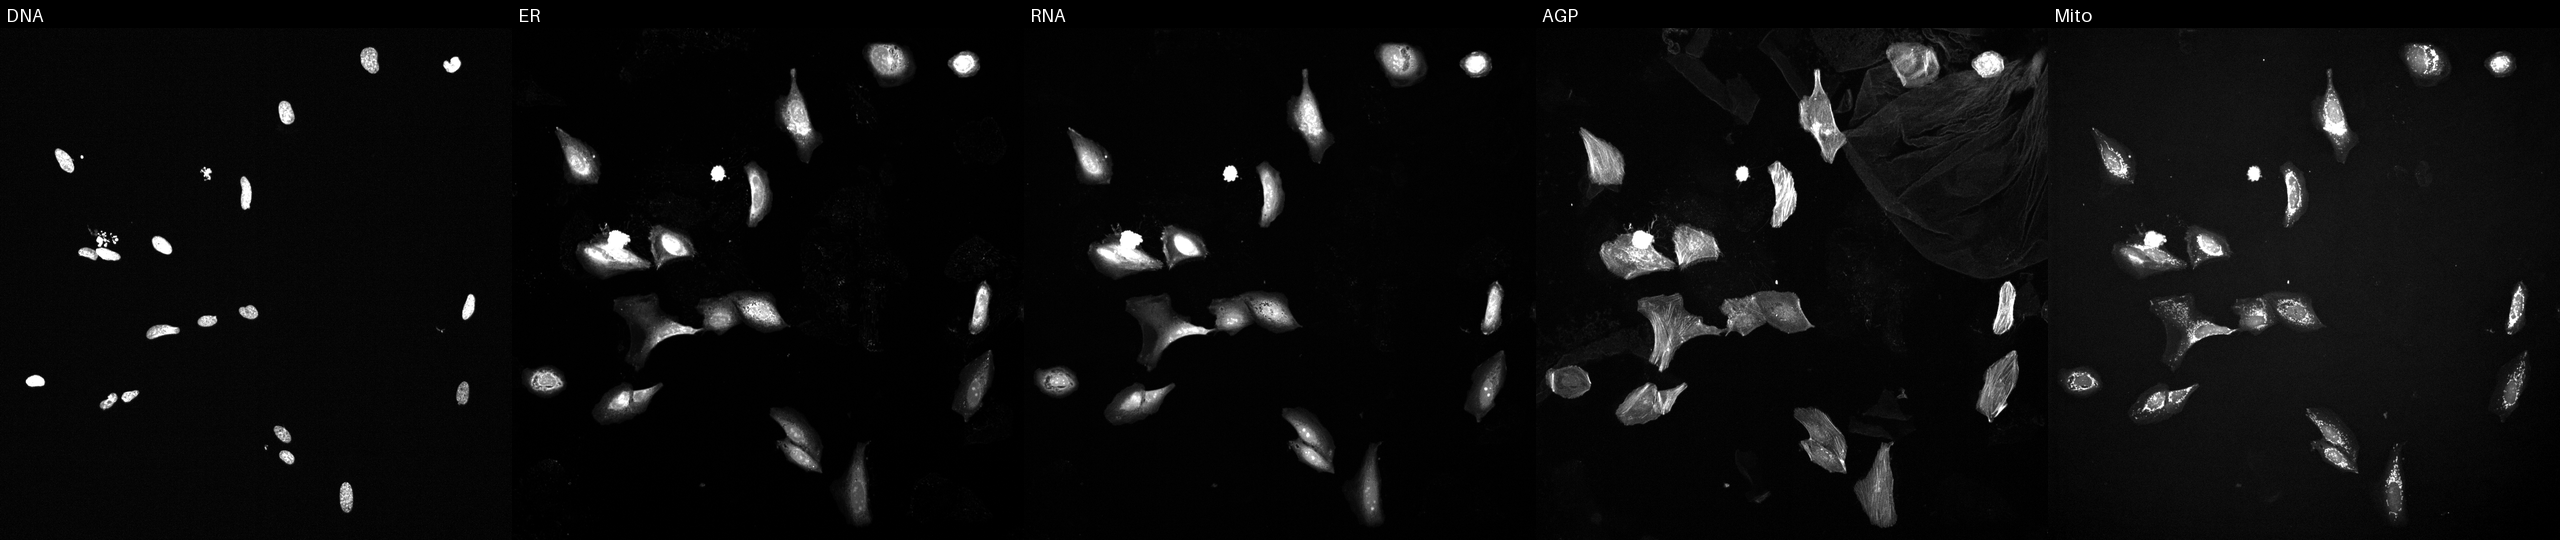
U2OS cells, Cell Painting assay, treated with a small-molecule compound [SMILES: Cc1nc(=Nc2[nH]nc3c2CN(C(=O)NC(CN(C)C)c2ccccc2)C3(C)C)c2sccc2[nH]1]. From left to right: Hoechst 33342, concanavalin A, SYTO 14, phalloidin and WGA, MitoTracker. Each panel is percentile-stretched 16-bit fluorescence.